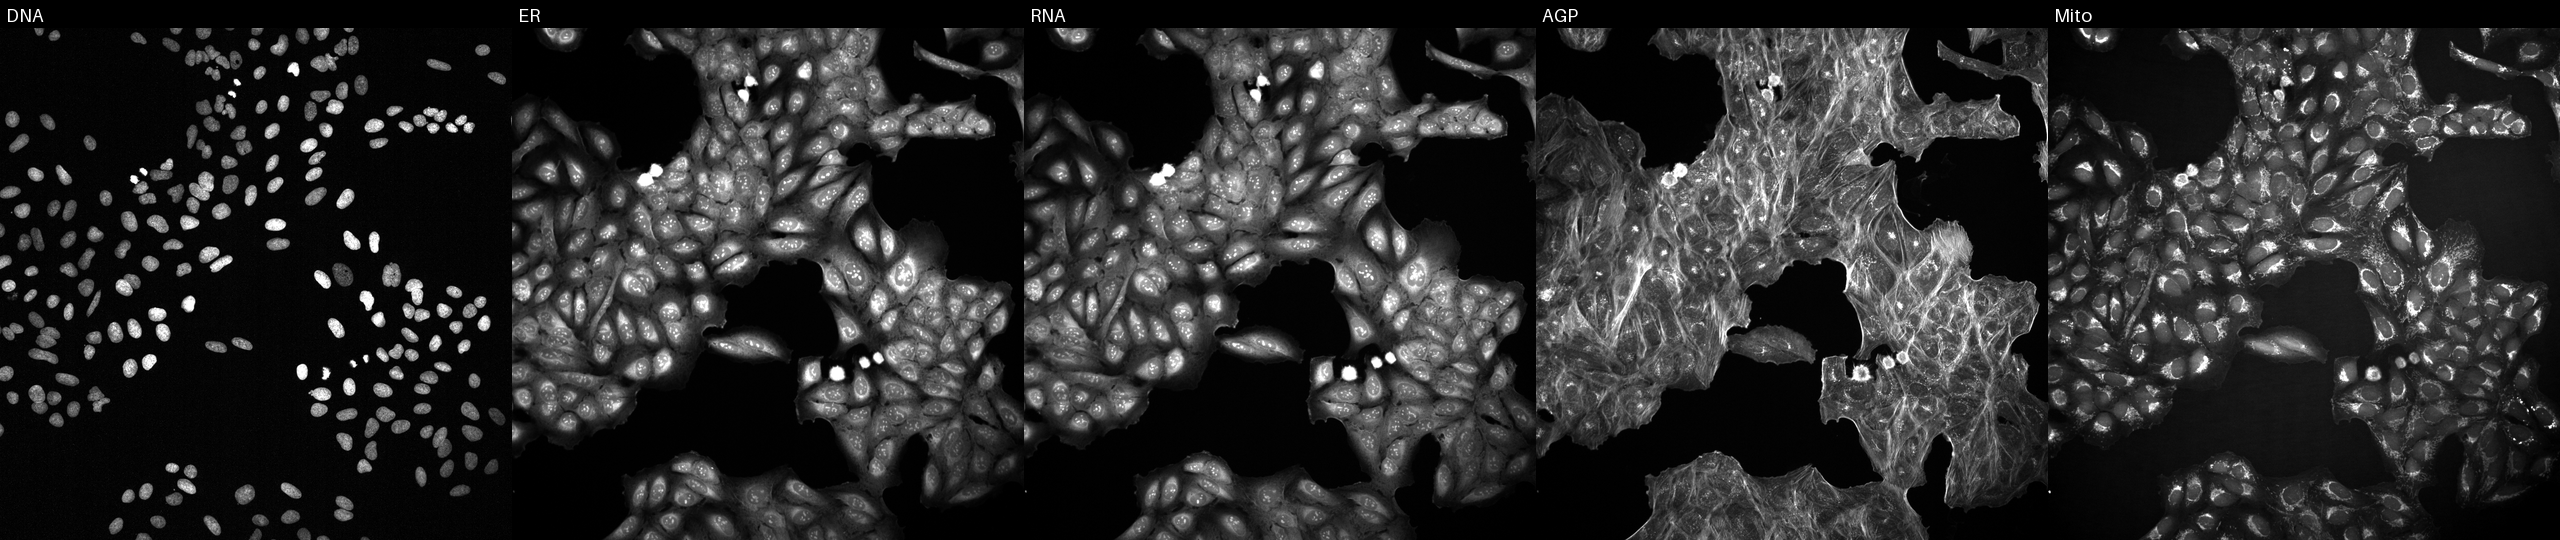
This image strip shows the five Cell Painting channels for a single field of U2OS cells treated with a small-molecule compound (InChIKey FALYNYQBELUNFE-UHFFFAOYSA-N). Panels show, left to right, DNA (nuclei); ER (endoplasmic reticulum); RNA (nucleoli and cytoplasmic RNA); AGP (actin cytoskeleton, Golgi, and plasma membrane); Mito (mitochondria).